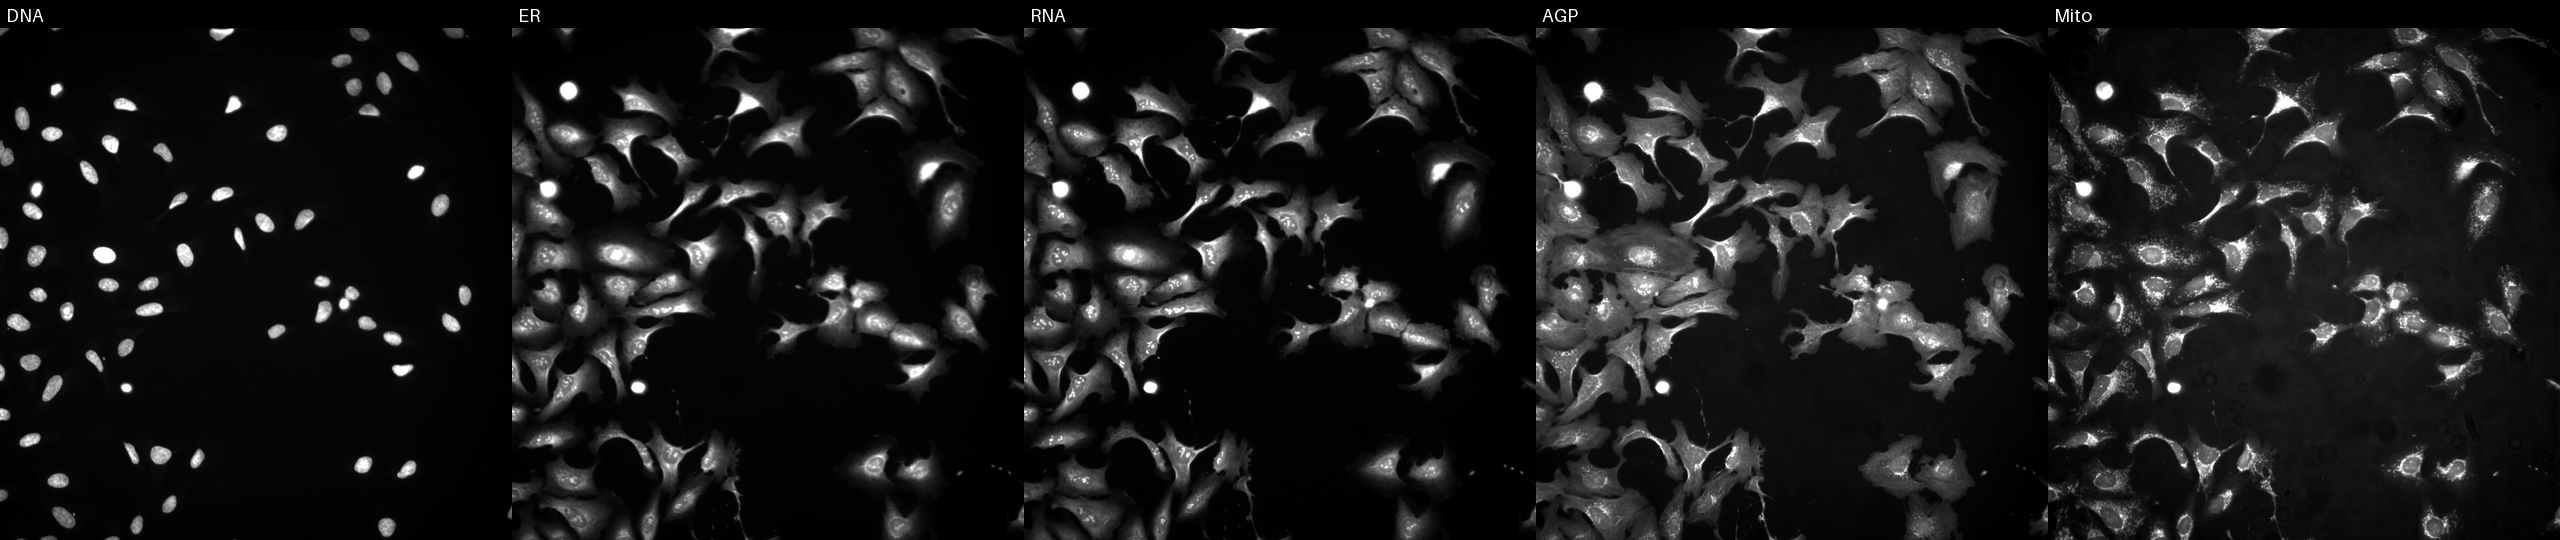
Five-channel Cell Painting image of U2OS cells transduced with an ORF construct for NDUFA9 (JUMP id JCP2022_912972). From left to right: DNA (nuclei); ER (endoplasmic reticulum); RNA (nucleoli and cytoplasmic RNA); AGP (actin cytoskeleton, Golgi, and plasma membrane); Mito (mitochondria).